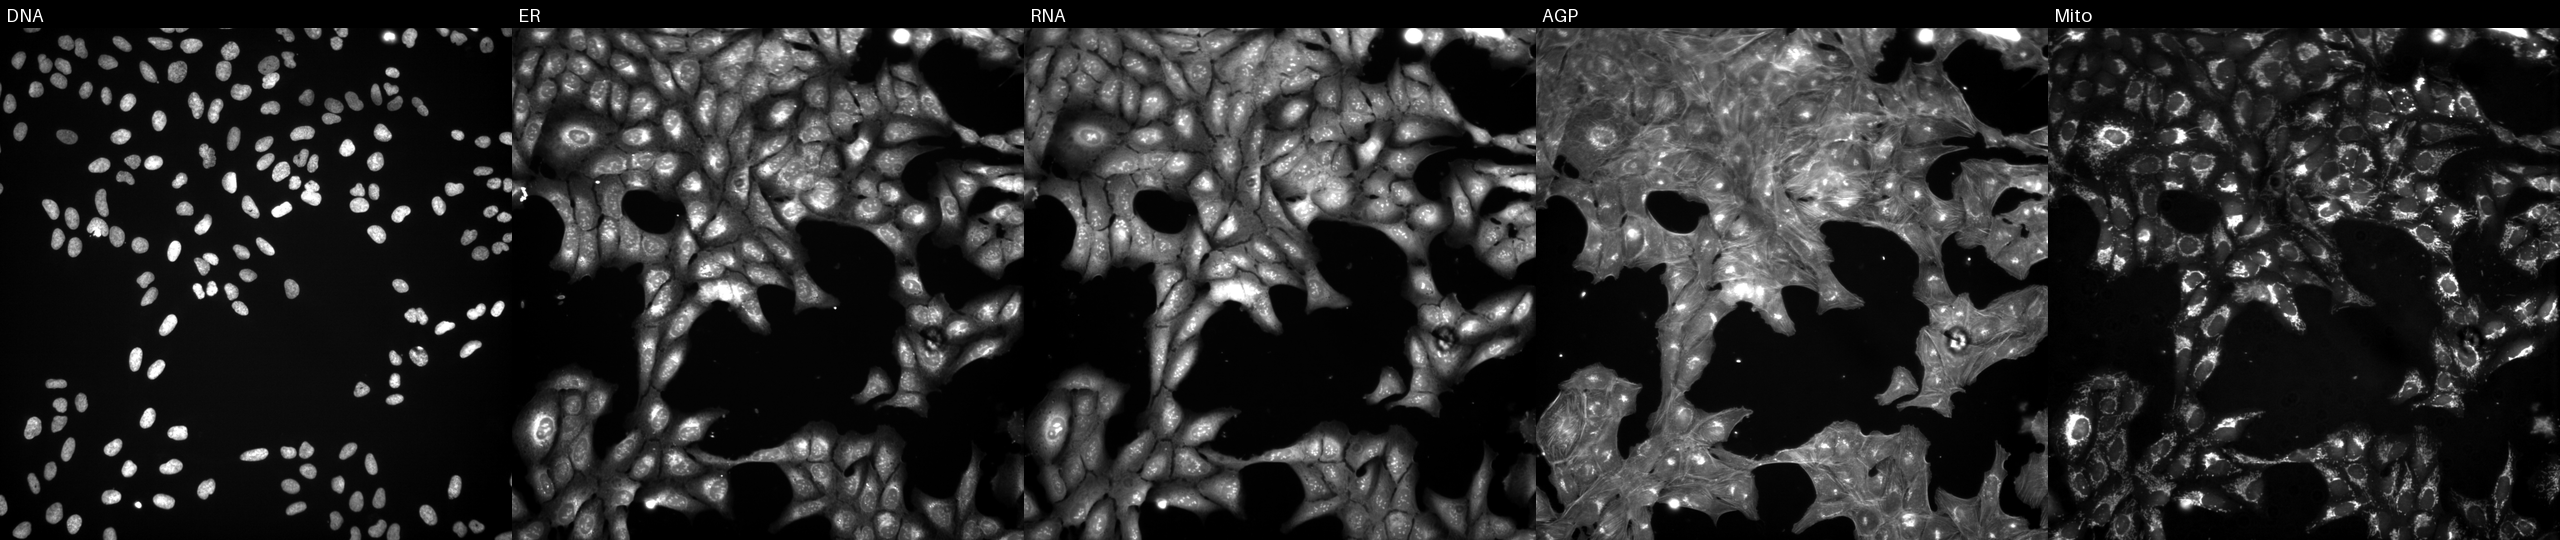
From left to right: DNA, ER, RNA, AGP, and Mito. U2OS osteosarcoma cells treated with DMSO vehicle only (negative control) (JUMP id JCP2022_033924). Cell Painting assay, JUMP-CP dataset.